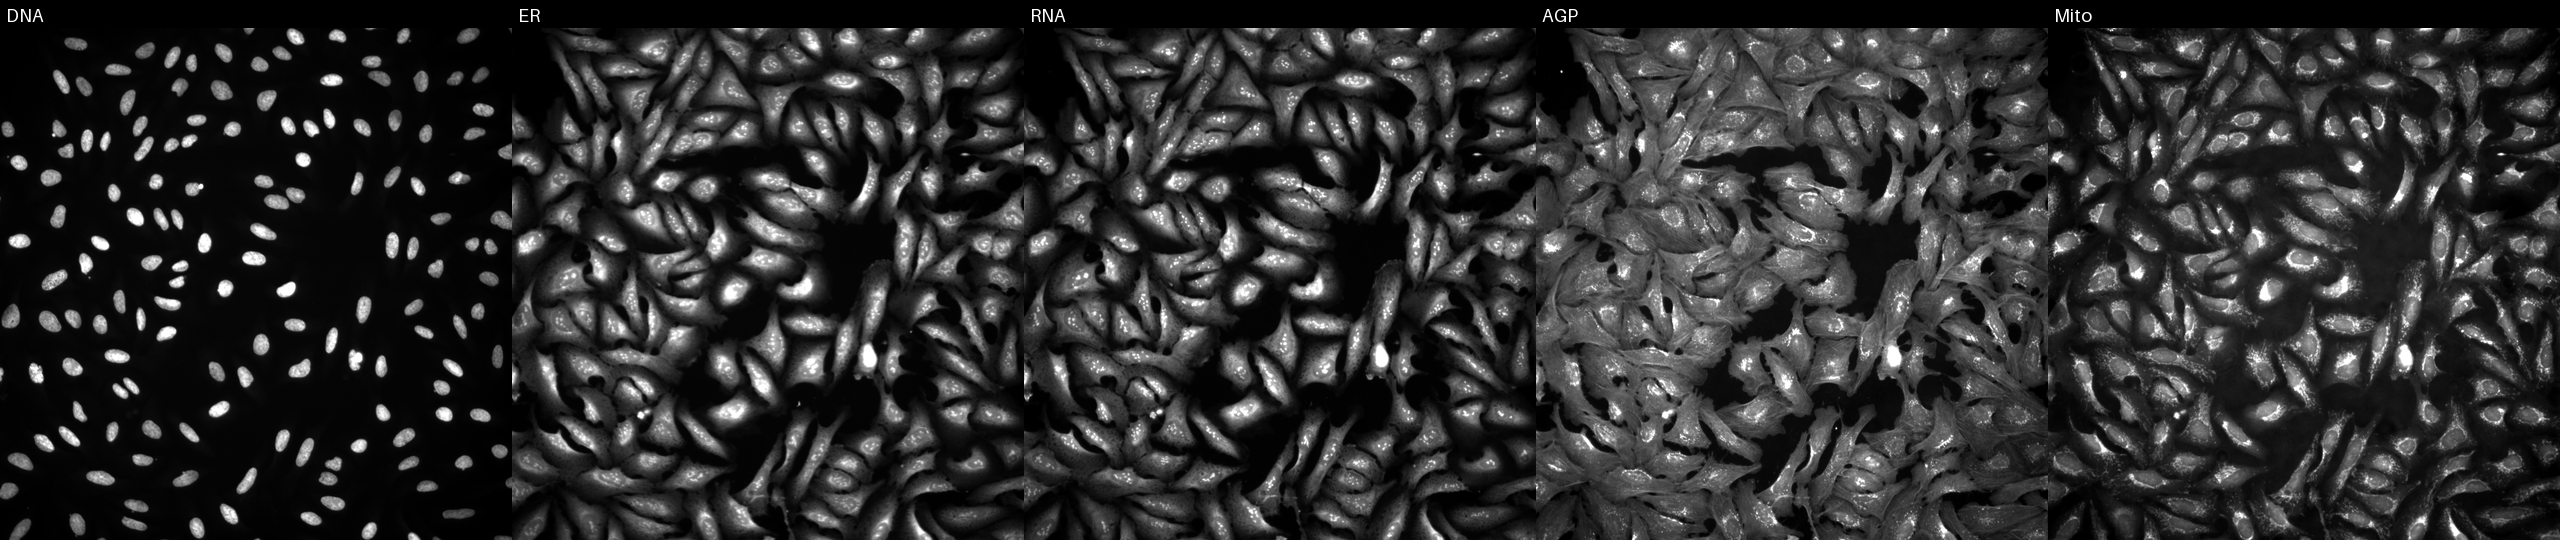
Five-channel Cell Painting image of U2OS cells overexpressing DGKE via ORF transduction (JUMP id JCP2022_914629). The five panels, left to right, show DNA, ER, RNA, AGP, and Mito.